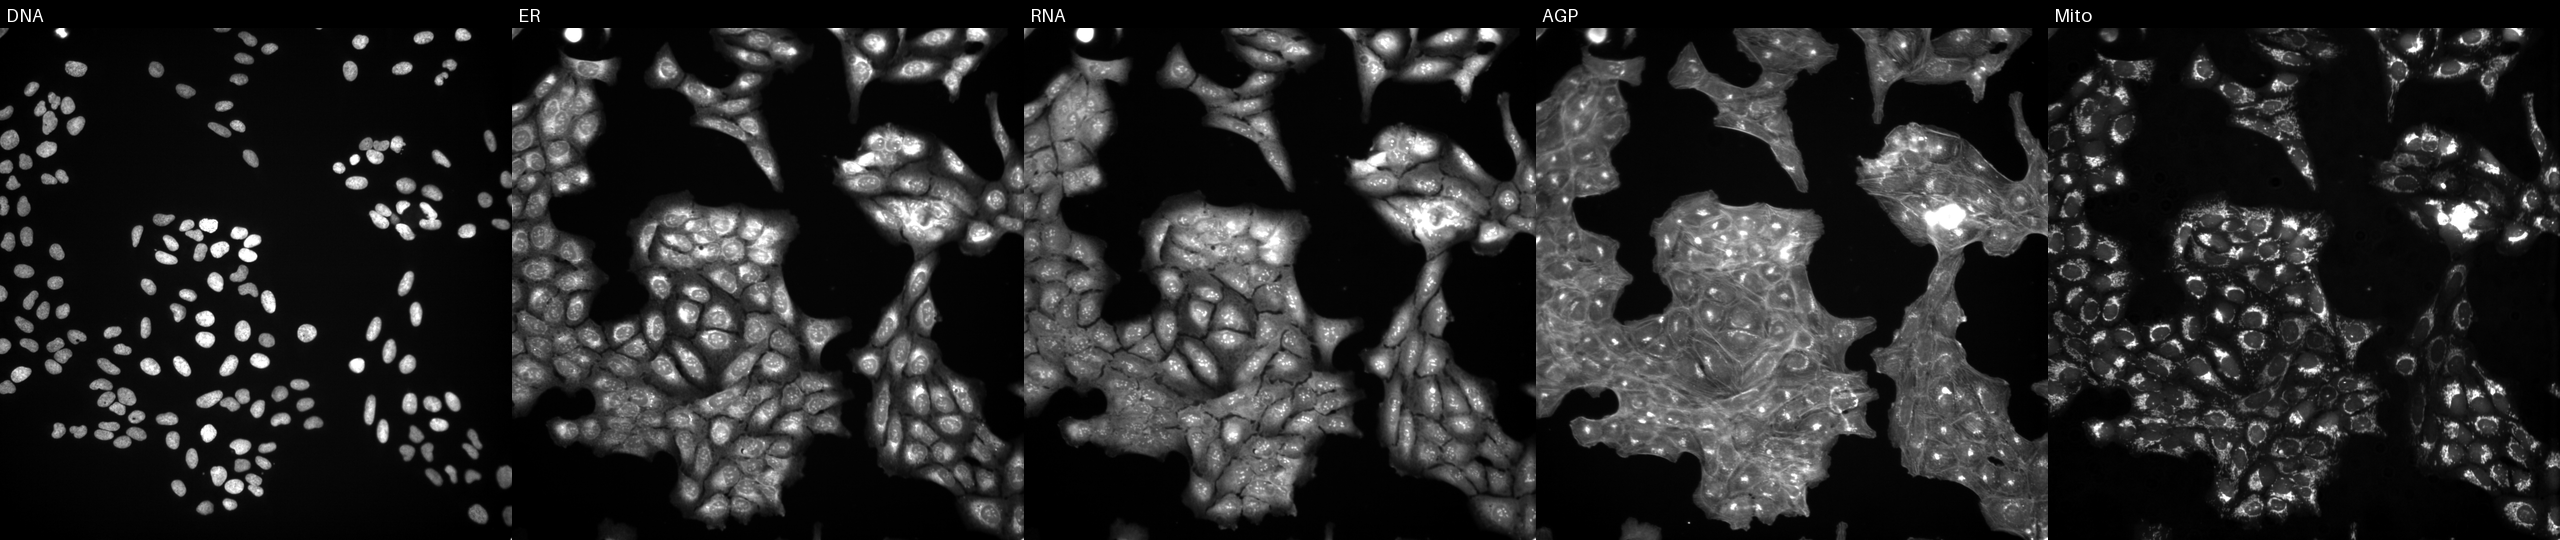
Five-channel Cell Painting image of U2OS cells perturbed with a small-molecule compound (InChIKey VCKUSRYTPJJLNI-UHFFFAOYSA-N) (JUMP id JCP2022_093047). Channels (left→right): Hoechst 33342, concanavalin A, SYTO 14, phalloidin and WGA, MitoTracker. Source 3, plate JCPQC051, well N24.